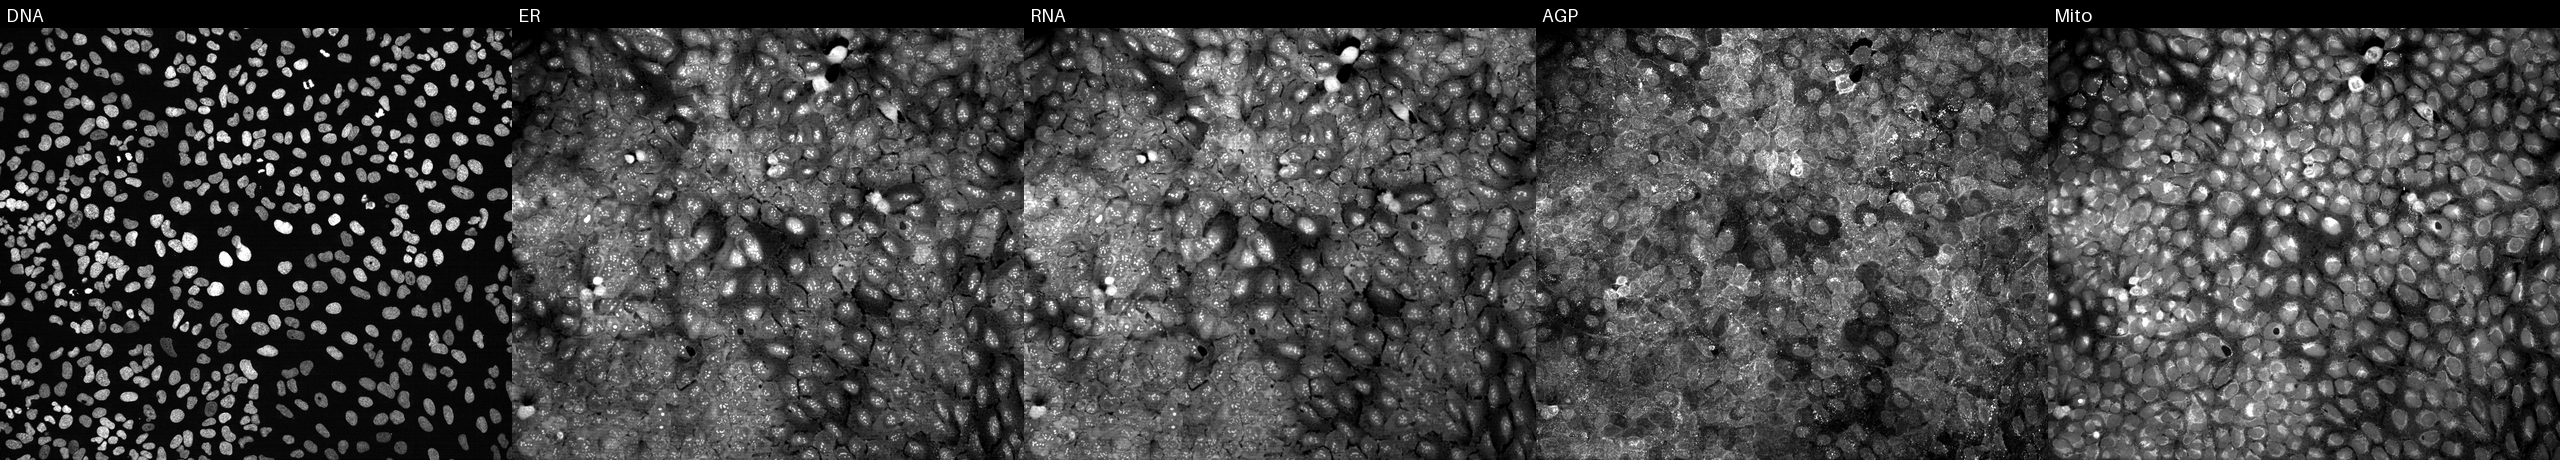
High-content fluorescence microscopy (Cell Painting). Cell line: U2OS. Perturbation: with no CRISPR guide (negative control) (JUMP id JCP2022_800001). The five panels, left to right, show DNA (nuclei); ER (endoplasmic reticulum); RNA (nucleoli and cytoplasmic RNA); AGP (actin cytoskeleton, Golgi, and plasma membrane); Mito (mitochondria).